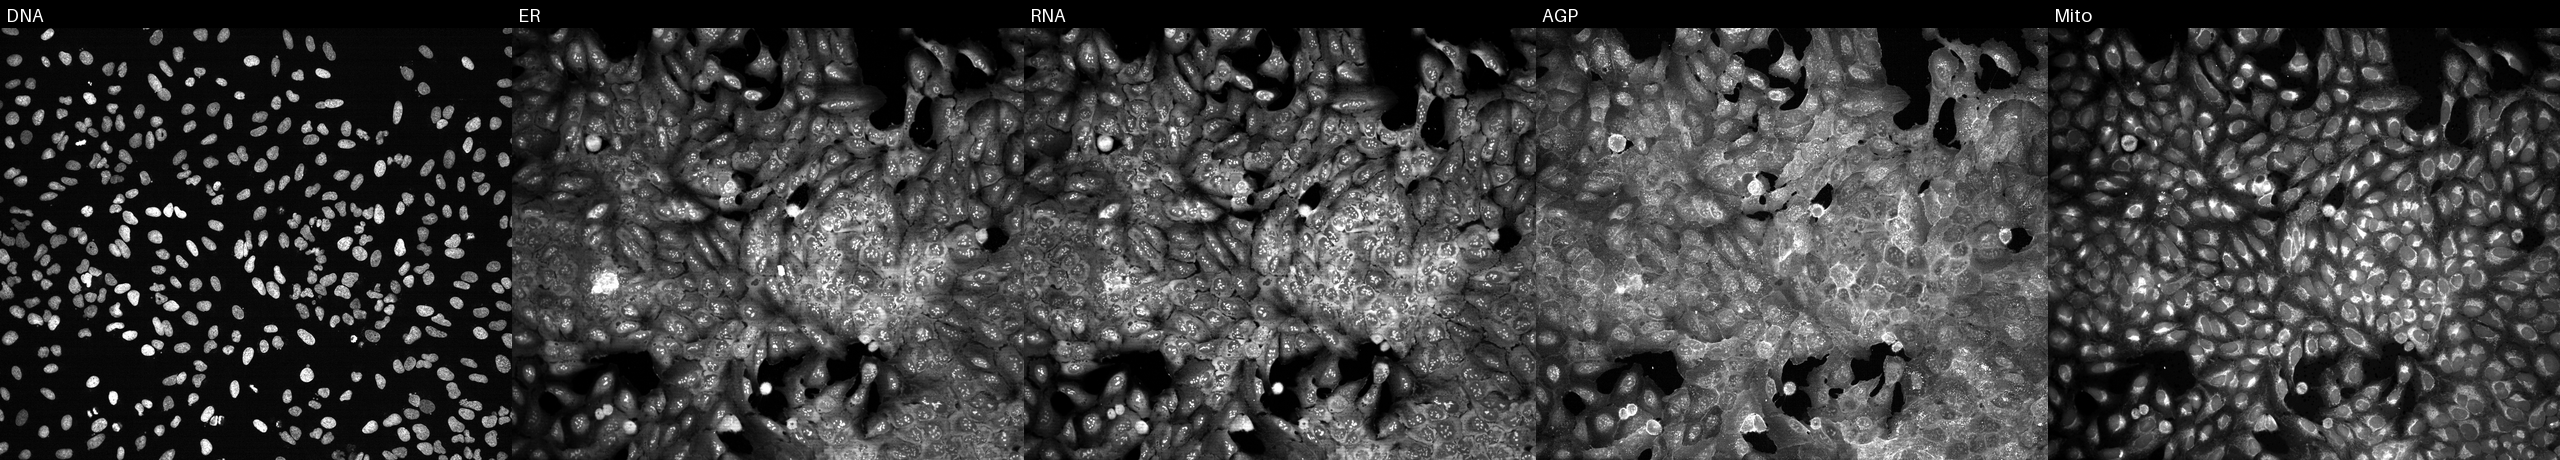
Five-channel Cell Painting image of U2OS cells CRISPR-edited to disrupt ARHGAP5 (JUMP id JCP2022_800563). The five panels, left to right, show Hoechst 33342, concanavalin A, SYTO 14, phalloidin and WGA, MitoTracker.